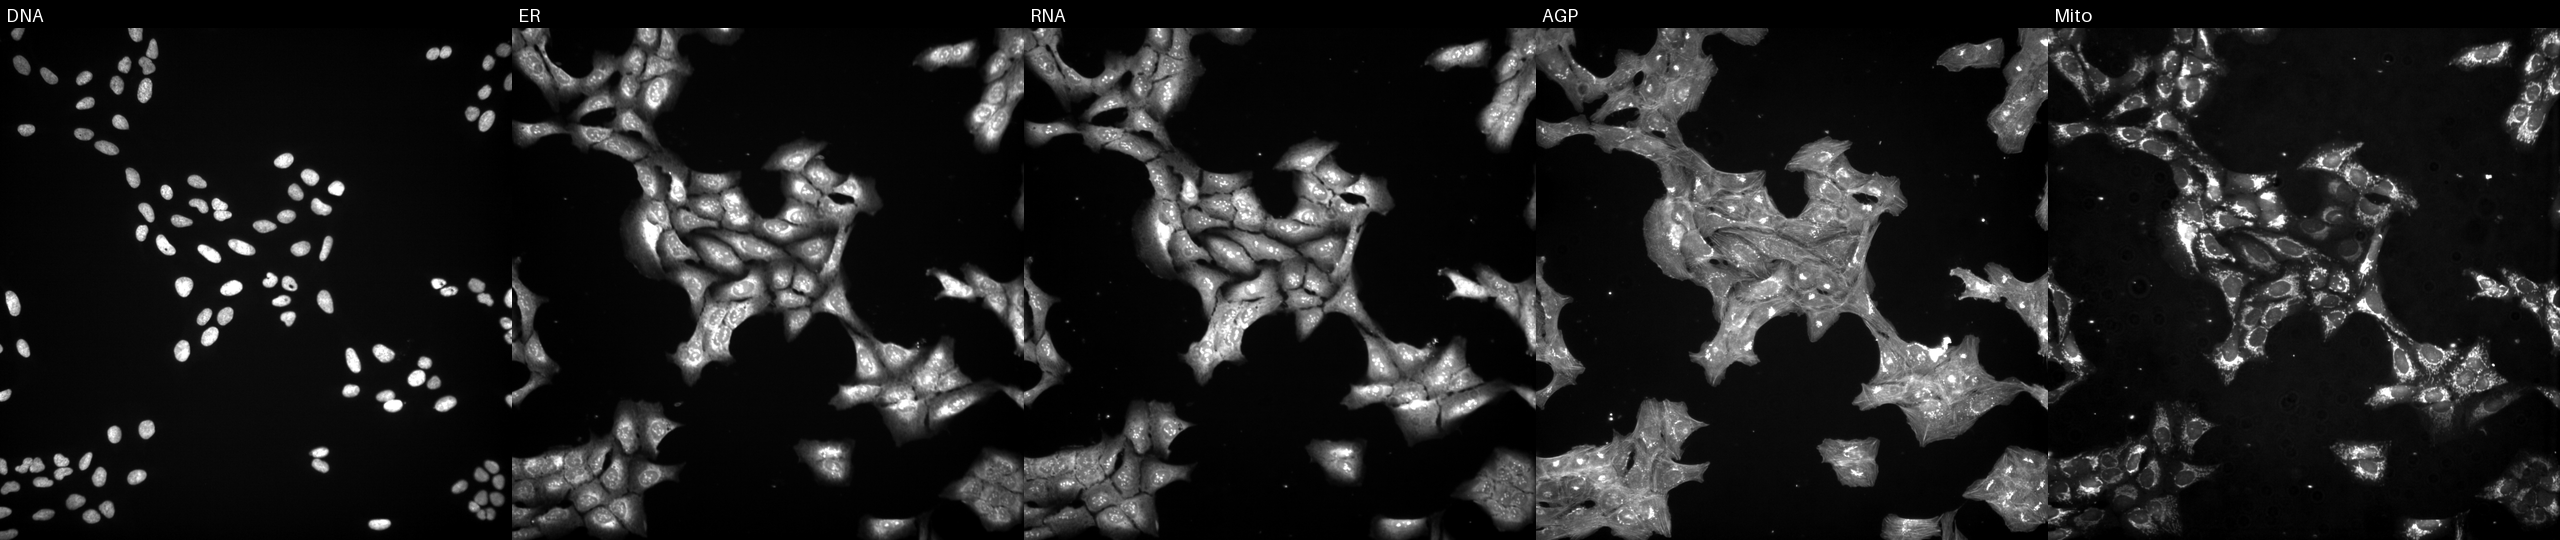
High-content fluorescence microscopy (Cell Painting). Cell line: U2OS. Perturbation: exposed to a small-molecule compound (InChIKey MQQNFDZXWVTQEH-UHFFFAOYSA-N). Panels show, left to right, DNA (nuclei); ER (endoplasmic reticulum); RNA (nucleoli and cytoplasmic RNA); AGP (actin cytoskeleton, Golgi, and plasma membrane); Mito (mitochondria).